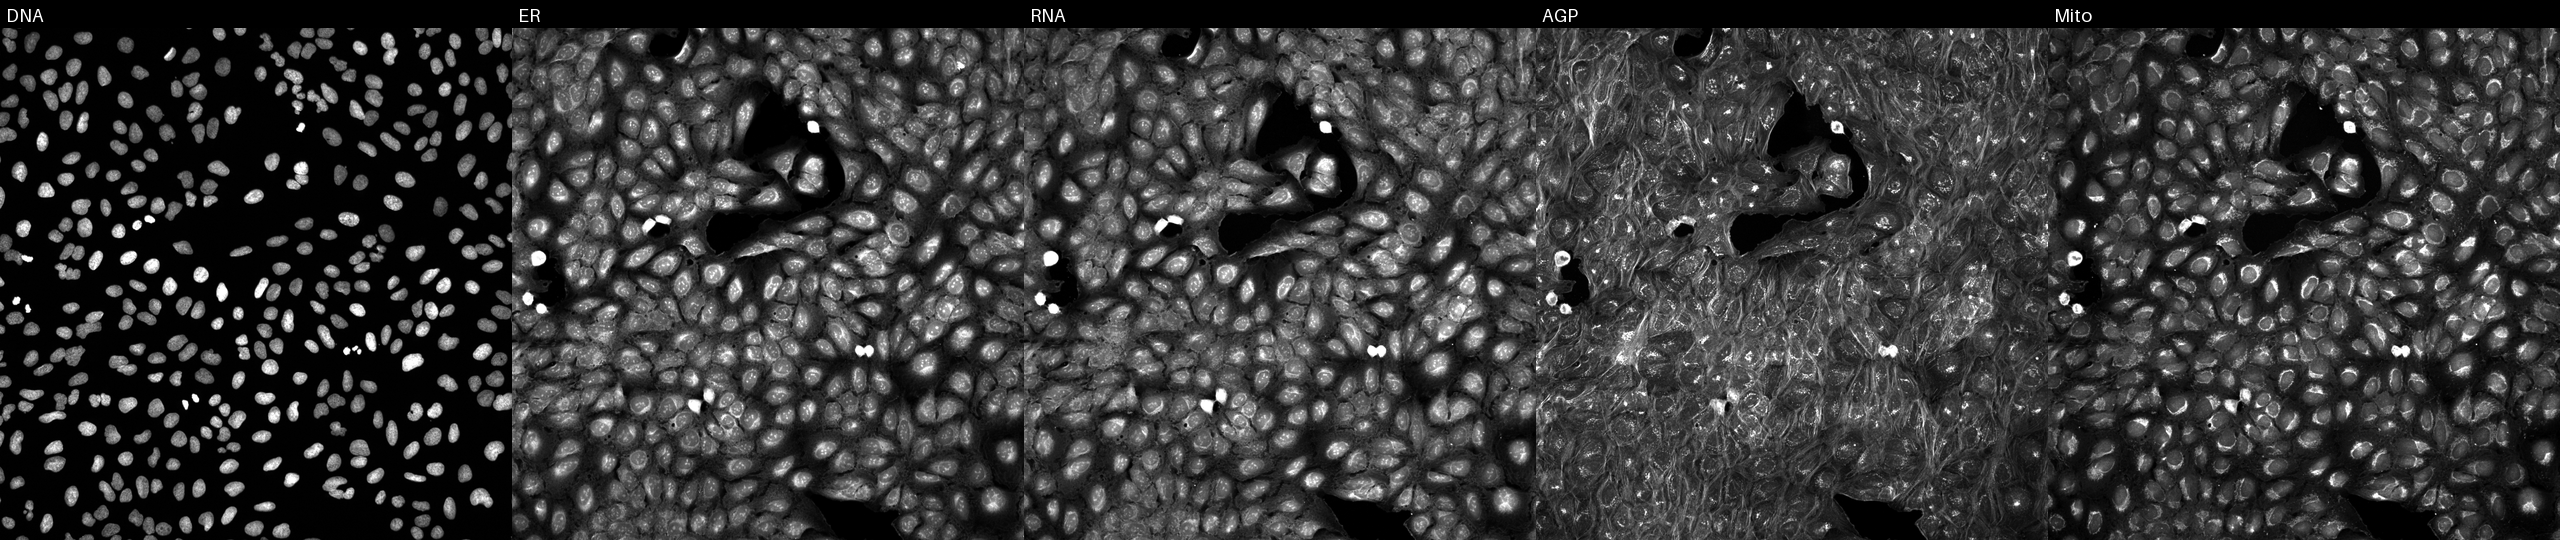
High-content fluorescence microscopy (Cell Painting). Cell line: U2OS. Perturbation: exposed to a small-molecule compound (InChIKey OJUBCPJUYNKUTM-UHFFFAOYSA-N) (JUMP id JCP2022_064243). Panels show, left to right, Hoechst 33342, concanavalin A, SYTO 14, phalloidin and WGA, MitoTracker. Source 5, plate APTJUM106, well E08.